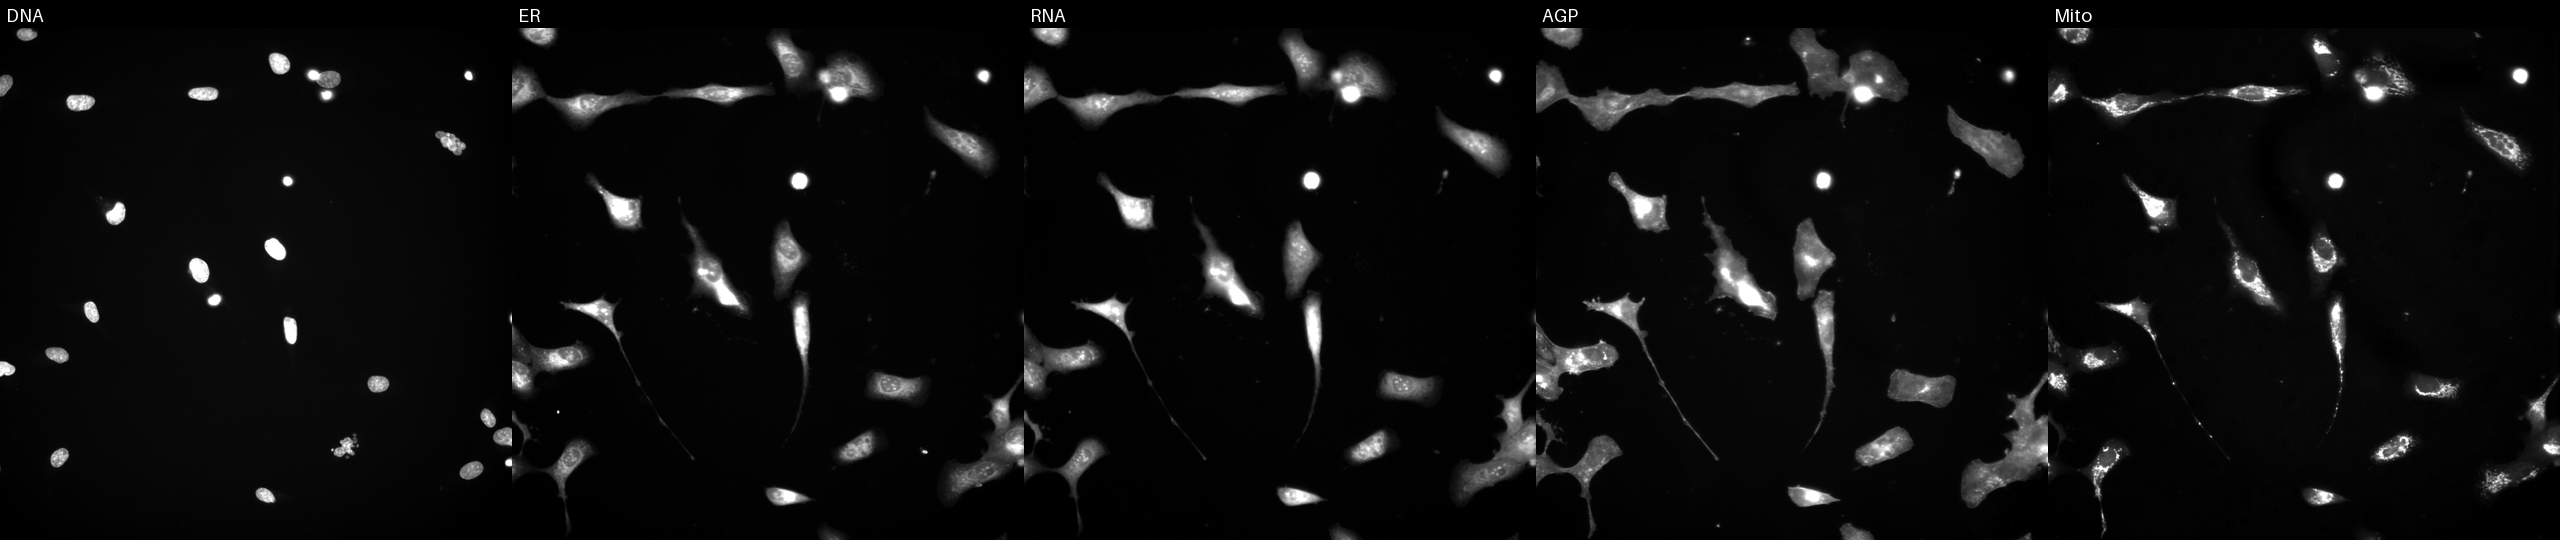
The five panels, left to right, show DNA (nuclei); ER (endoplasmic reticulum); RNA (nucleoli and cytoplasmic RNA); AGP (actin cytoskeleton, Golgi, and plasma membrane); Mito (mitochondria). U2OS osteosarcoma cells exposed to a small-molecule compound. Cell Painting assay, JUMP-CP dataset.